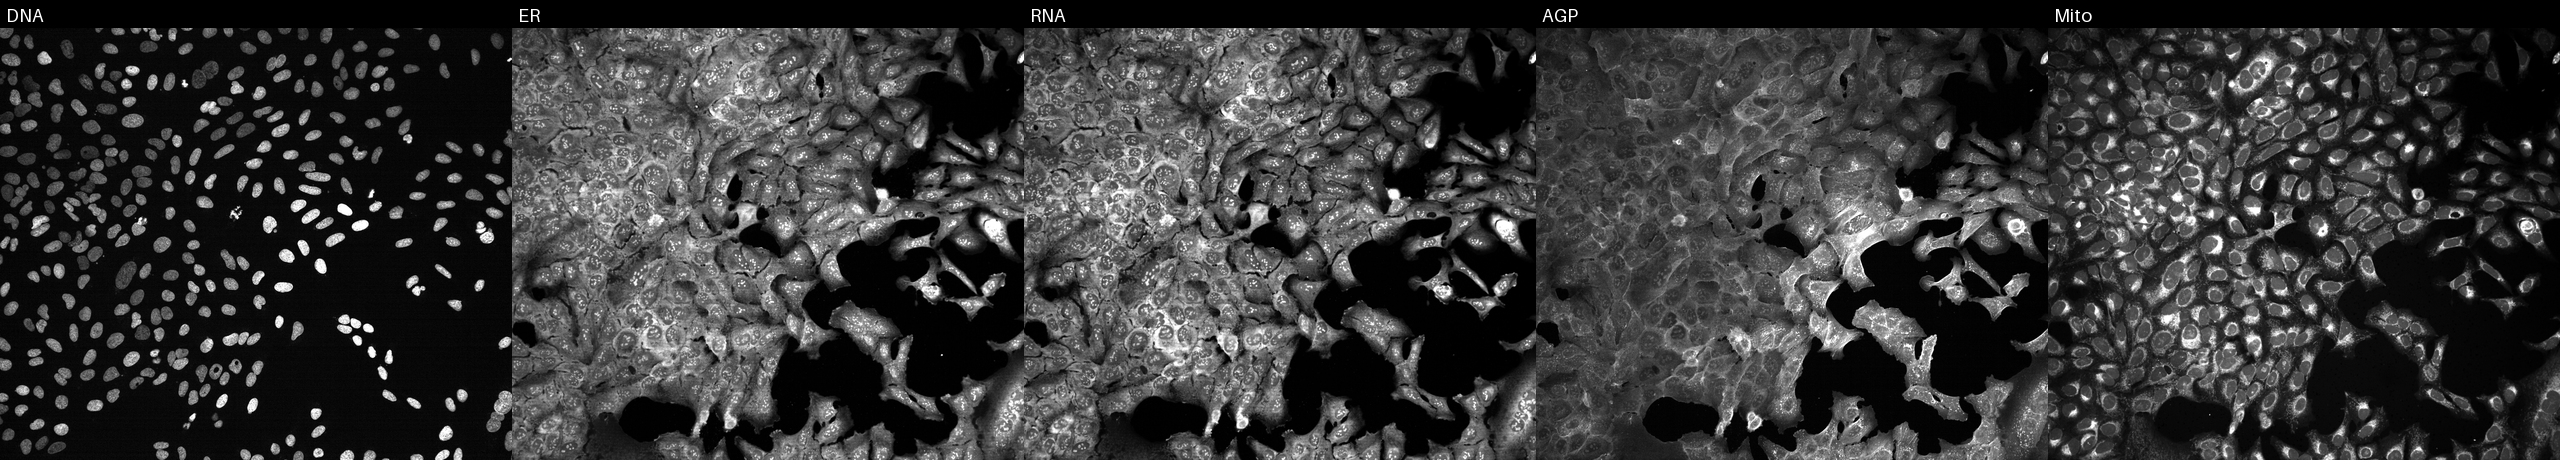
High-content fluorescence microscopy (Cell Painting). Cell line: U2OS. Perturbation: following CRISPR knockout of CELA3B. From left to right: Hoechst 33342, concanavalin A, SYTO 14, phalloidin and WGA, MitoTracker.